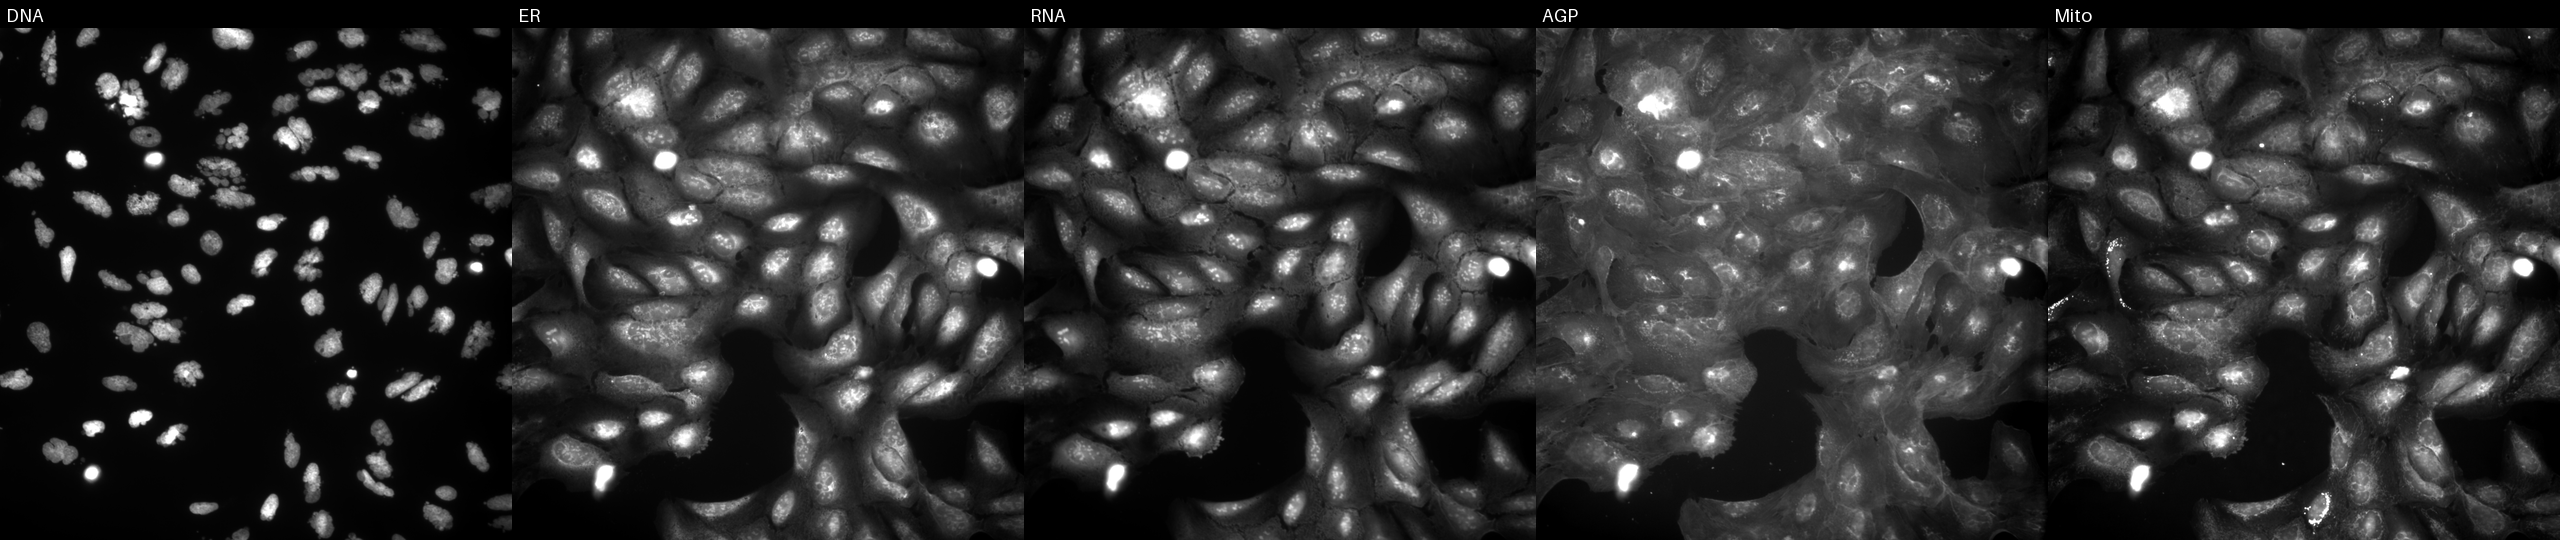
Five-channel Cell Painting image of U2OS cells exposed to the positive-control compound AMG900 (JUMP id JCP2022_037716). Panels show, left to right, DNA, ER, RNA, AGP, and Mito.